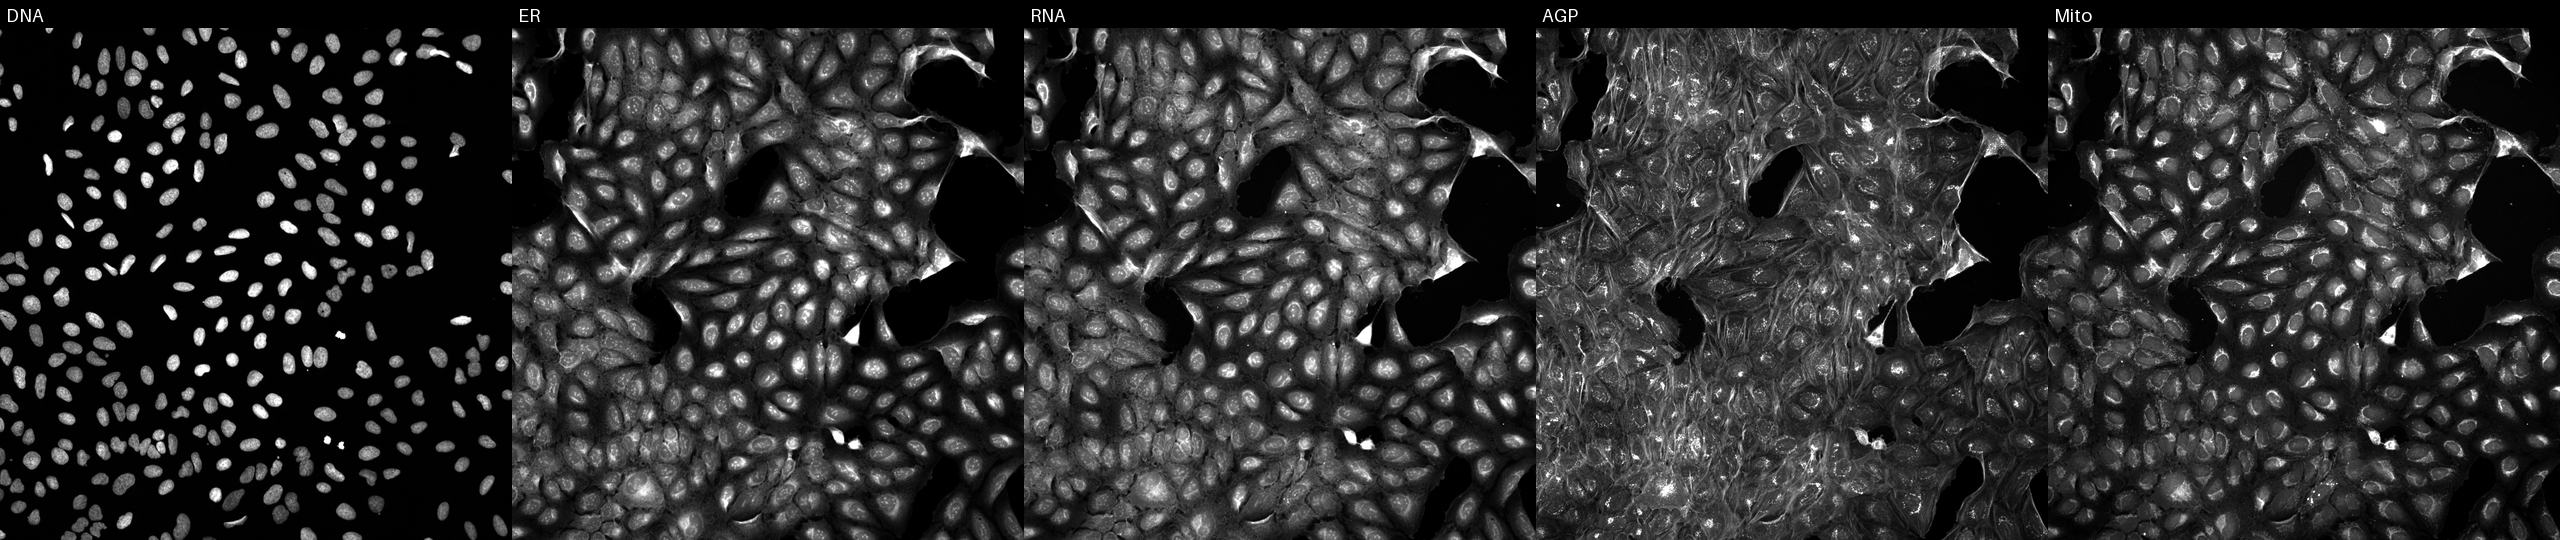
This image strip shows the five Cell Painting channels for a single field of U2OS cells perturbed with a small-molecule compound. Panels show, left to right, DNA (nuclei); ER (endoplasmic reticulum); RNA (nucleoli and cytoplasmic RNA); AGP (actin cytoskeleton, Golgi, and plasma membrane); Mito (mitochondria). Source 5, plate APTJUM106, well C16.